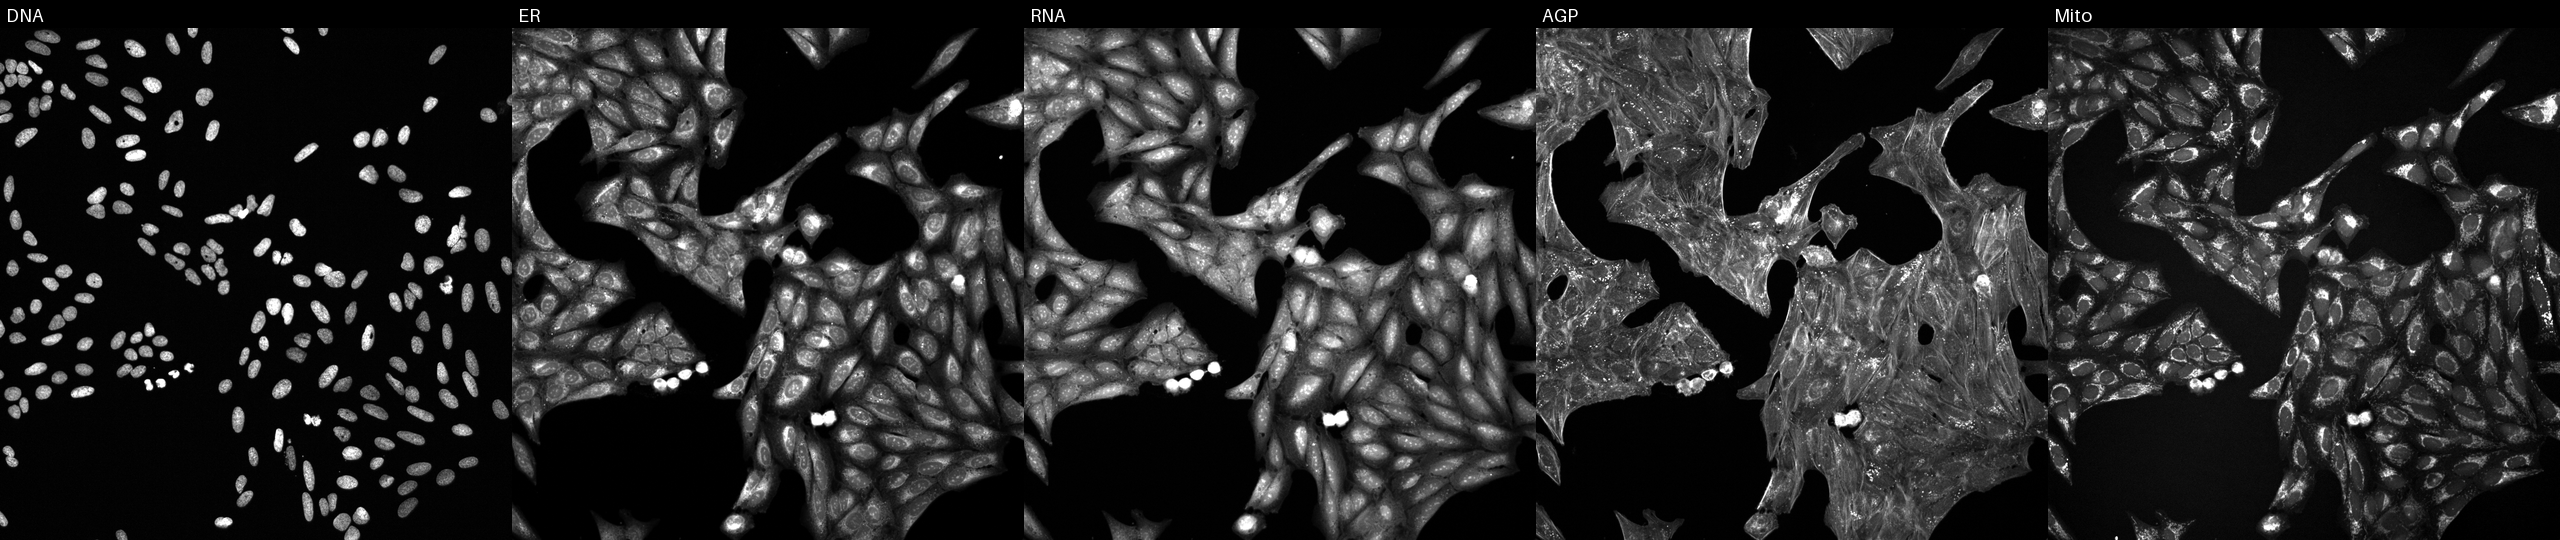
High-content fluorescence microscopy (Cell Painting). Cell line: U2OS. Perturbation: exposed to a small-molecule compound [SMILES: O=C(NCCN1CCCC1)c1cc(-c2ccccc2Cl)nc2cc(-c3ccccc3)nn12] (JUMP id JCP2022_097653). From left to right: DNA (nuclei); ER (endoplasmic reticulum); RNA (nucleoli and cytoplasmic RNA); AGP (actin cytoskeleton, Golgi, and plasma membrane); Mito (mitochondria).